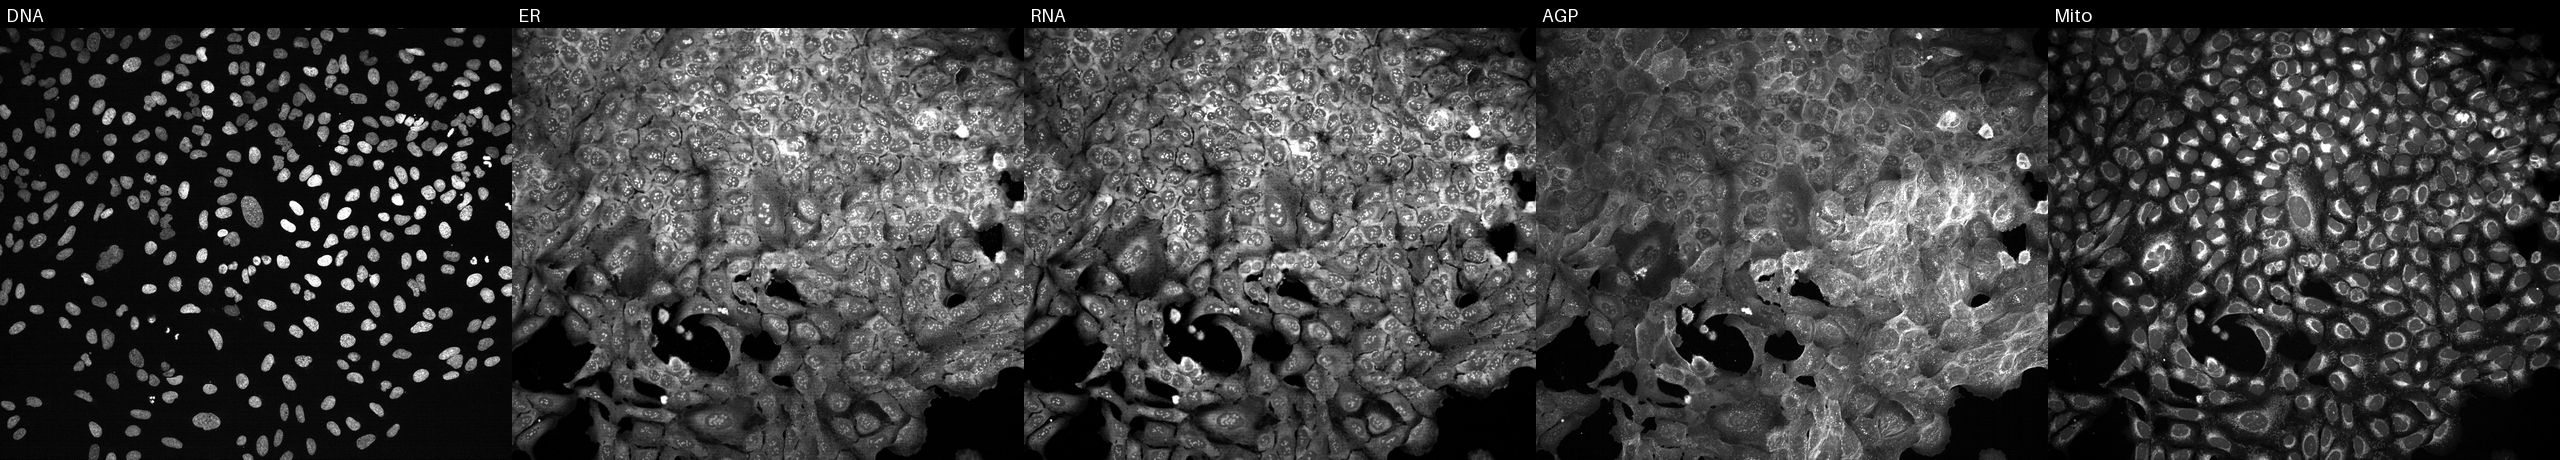
This image strip shows the five Cell Painting channels for a single field of U2OS cells following CRISPR knockout of IDE (JUMP id JCP2022_803319). Panels show, left to right, DNA (nuclei); ER (endoplasmic reticulum); RNA (nucleoli and cytoplasmic RNA); AGP (actin cytoskeleton, Golgi, and plasma membrane); Mito (mitochondria). Source 13, plate CP-CC9-R6-19, well O09.